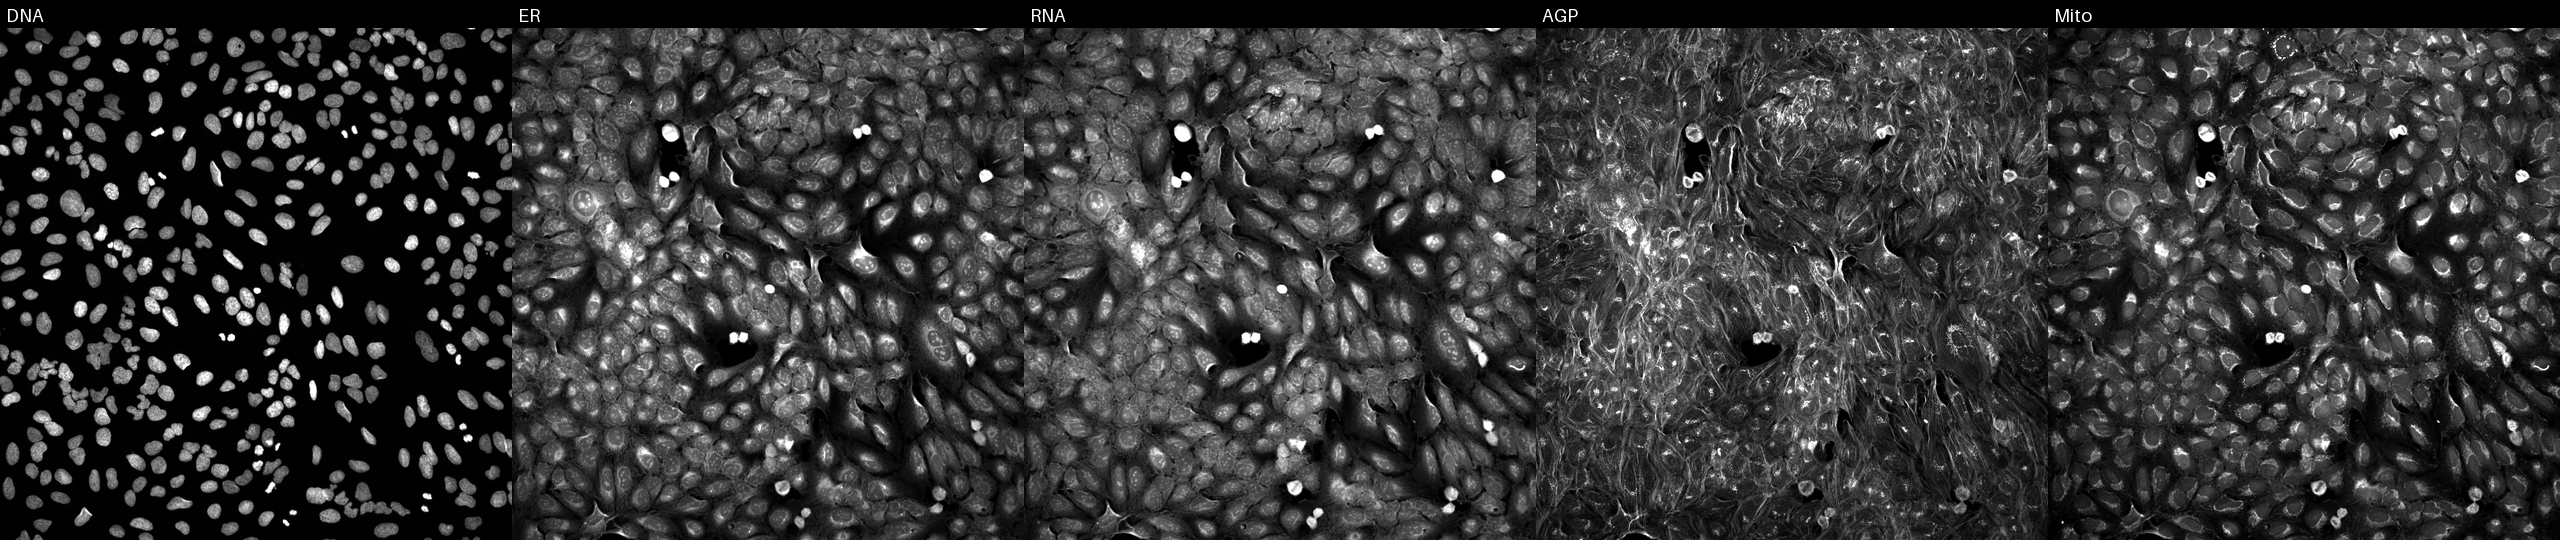
U2OS cells, Cell Painting assay, treated with a small-molecule compound (InChIKey UPWGQKDVAURUGE-UHFFFAOYSA-N). Panels show, left to right, DNA, ER, RNA, AGP, and Mito. Each panel is percentile-stretched 16-bit fluorescence.